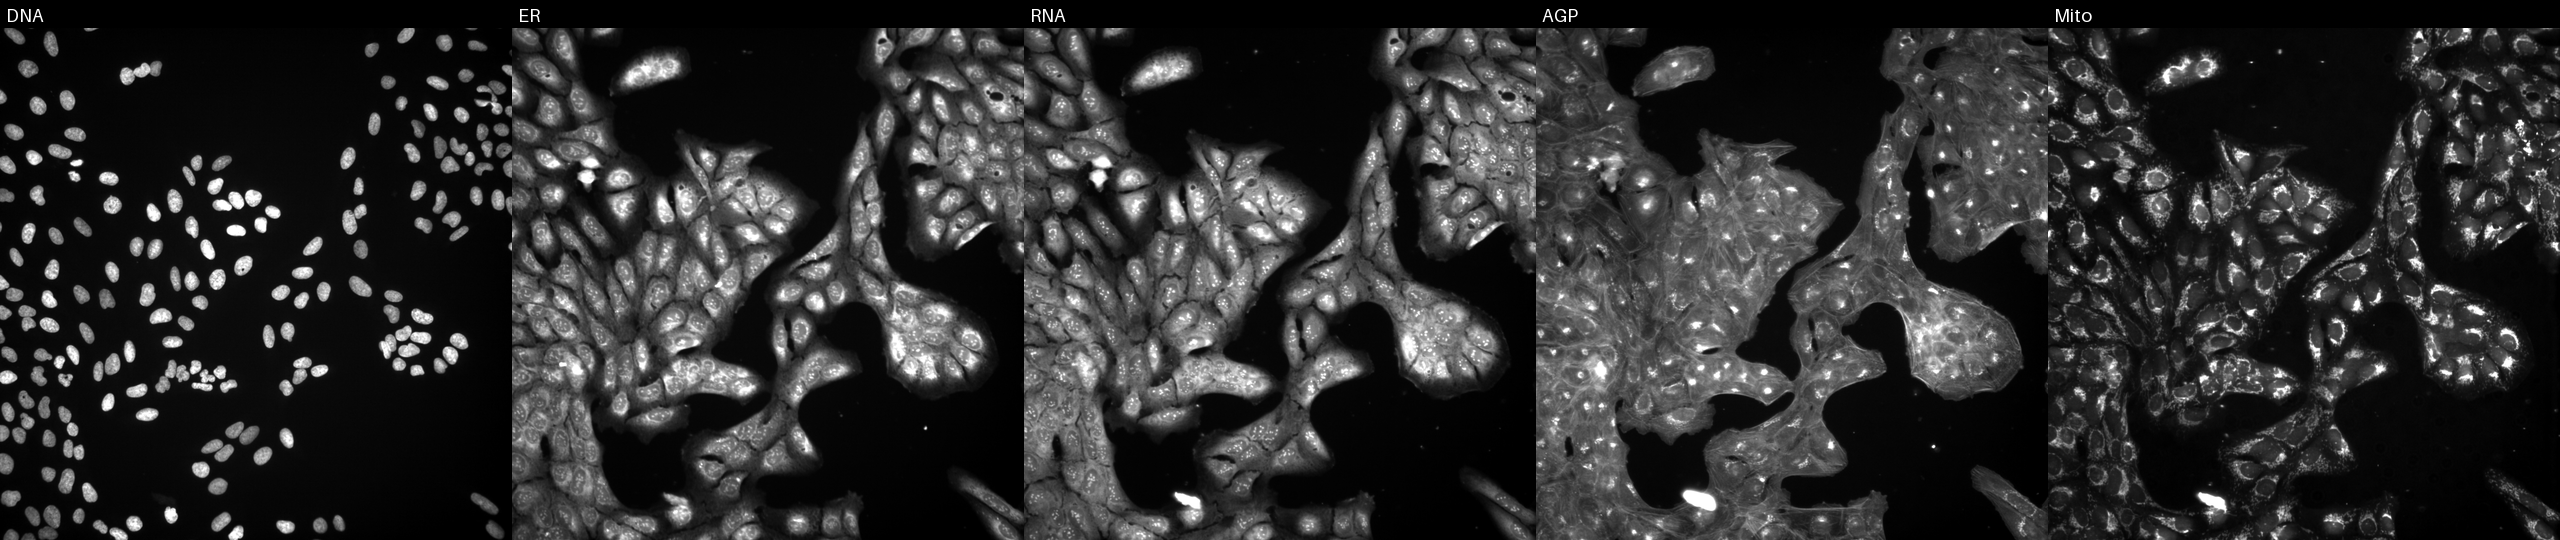
JUMP Cell Painting — TARGET2 plate. U2OS cells perturbed with a small-molecule compound (JUMP id JCP2022_105539). Panels show, left to right, Hoechst 33342, concanavalin A, SYTO 14, phalloidin and WGA, MitoTracker.